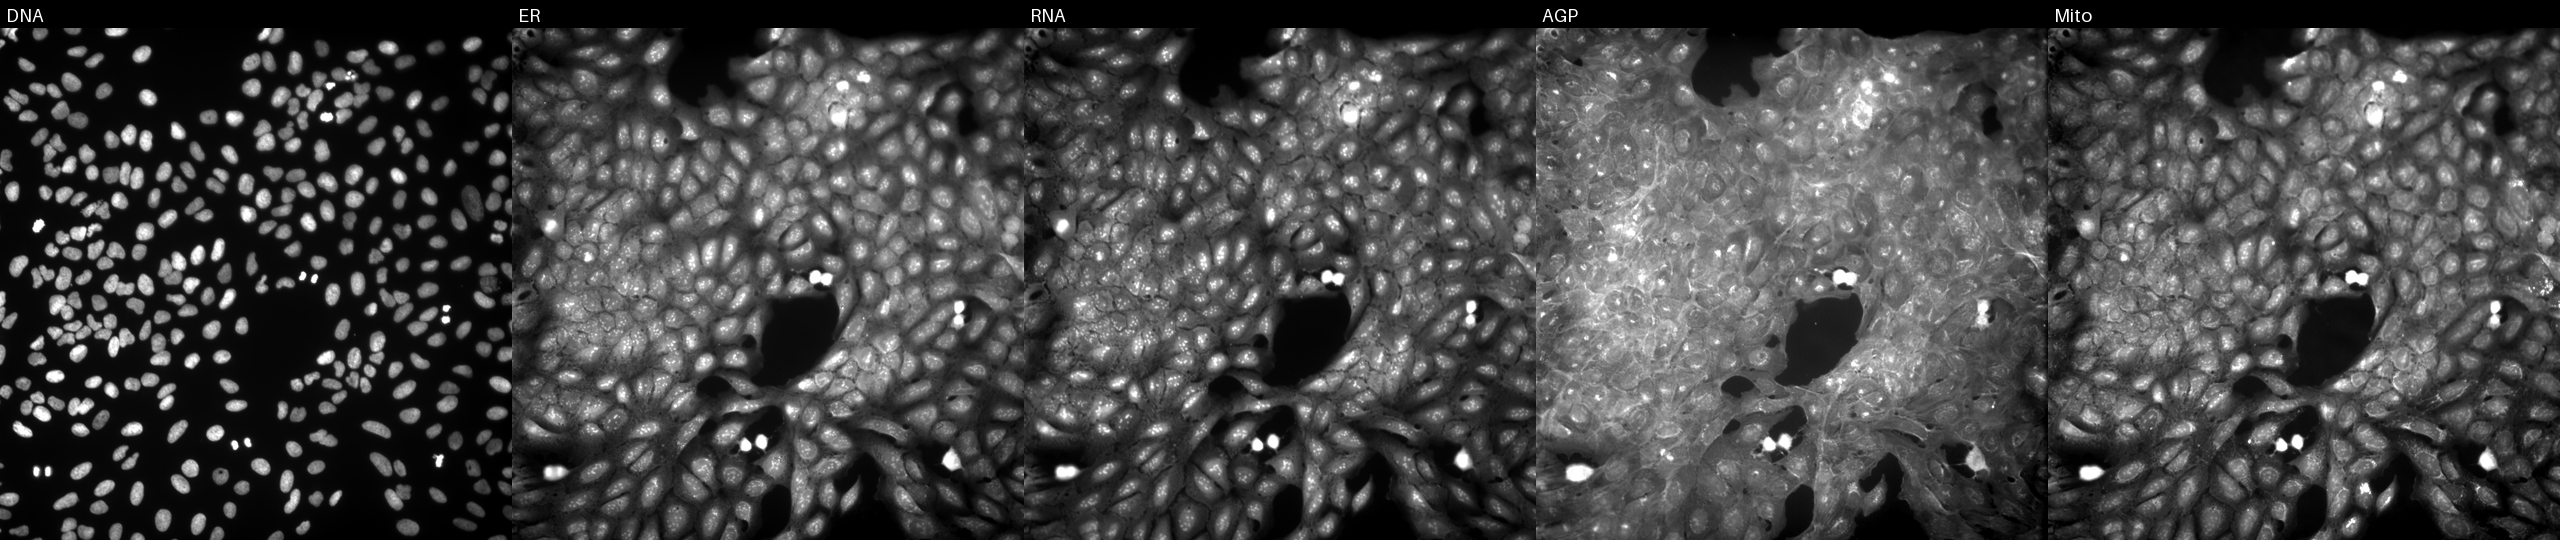
JUMP Cell Painting — COMPOUND plate. U2OS cells treated with a small-molecule compound (InChIKey HRXZKNPWPDMECN-UHFFFAOYSA-N). The five panels, left to right, show DNA (nuclei); ER (endoplasmic reticulum); RNA (nucleoli and cytoplasmic RNA); AGP (actin cytoskeleton, Golgi, and plasma membrane); Mito (mitochondria).